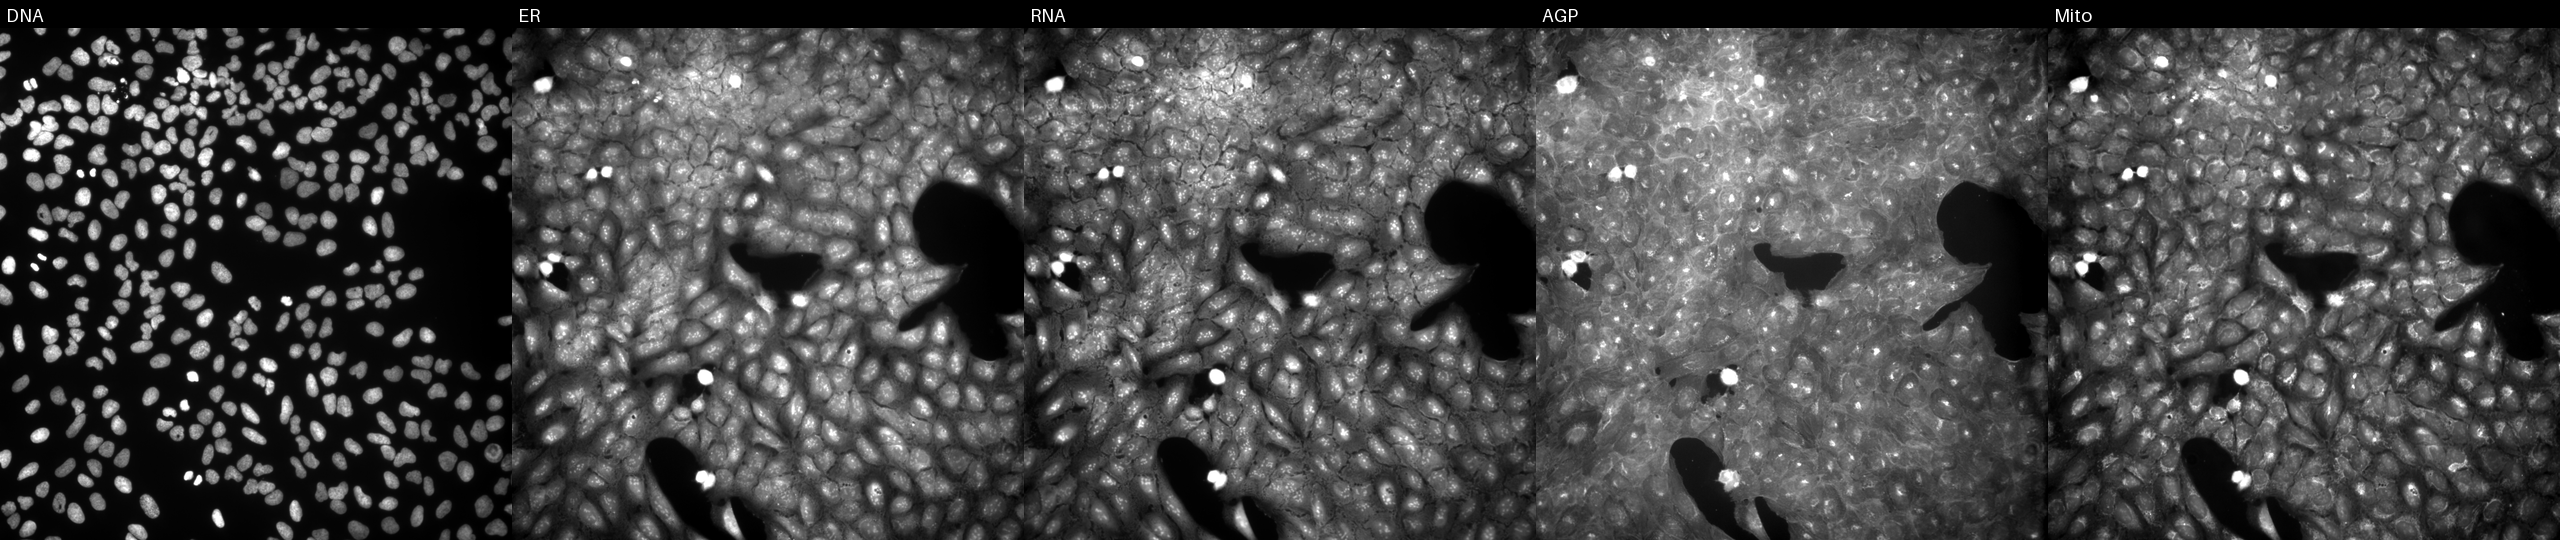
U2OS cells, Cell Painting assay, treated with DMSO vehicle only (negative control). The five panels, left to right, show DNA (nuclei); ER (endoplasmic reticulum); RNA (nucleoli and cytoplasmic RNA); AGP (actin cytoskeleton, Golgi, and plasma membrane); Mito (mitochondria). Each panel is percentile-stretched 16-bit fluorescence.